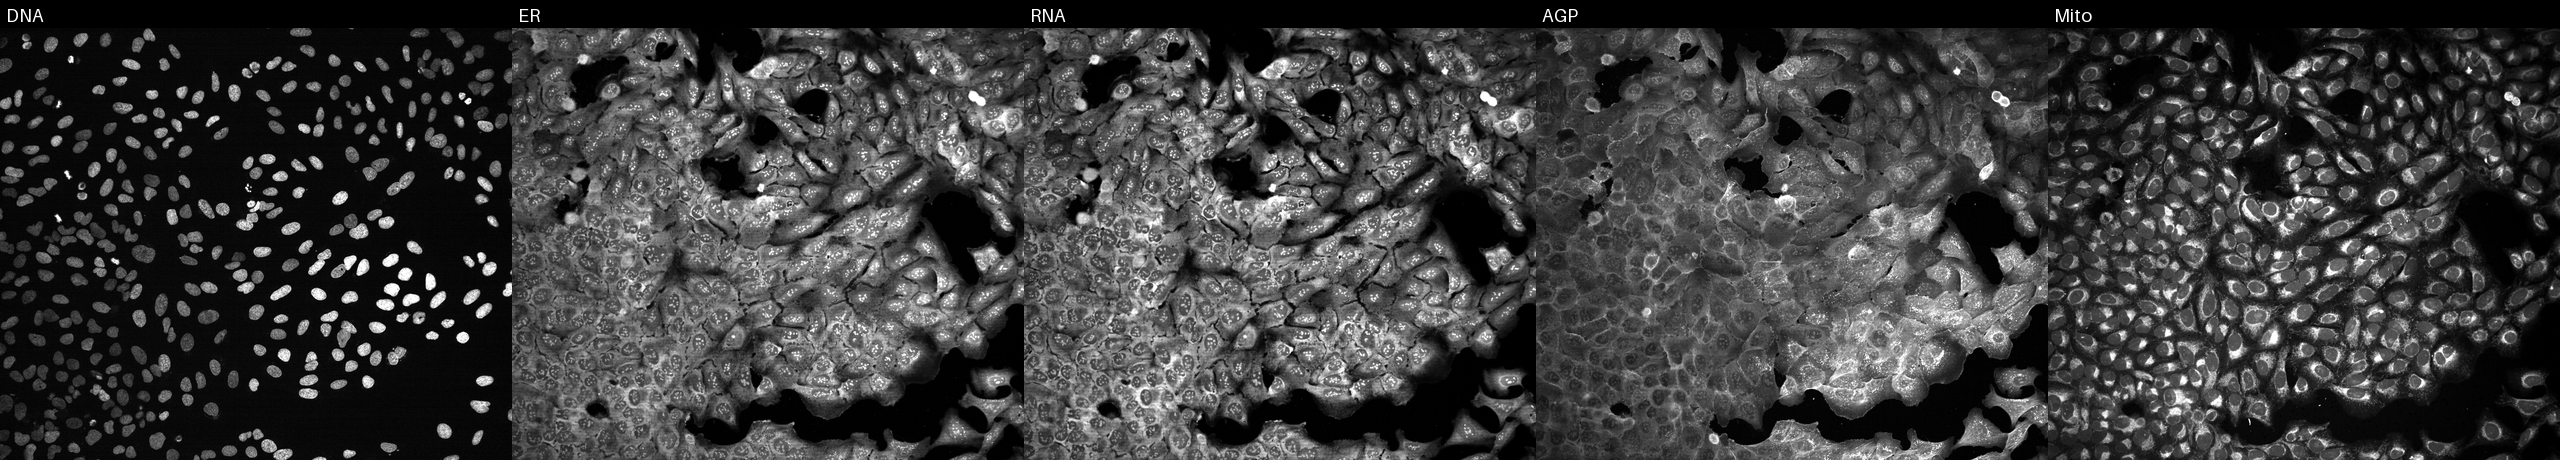
U2OS cells, Cell Painting assay, CRISPR-edited to disrupt CTSD (JUMP id JCP2022_801570). Channels (left→right): Hoechst 33342, concanavalin A, SYTO 14, phalloidin and WGA, MitoTracker. Each panel is percentile-stretched 16-bit fluorescence.